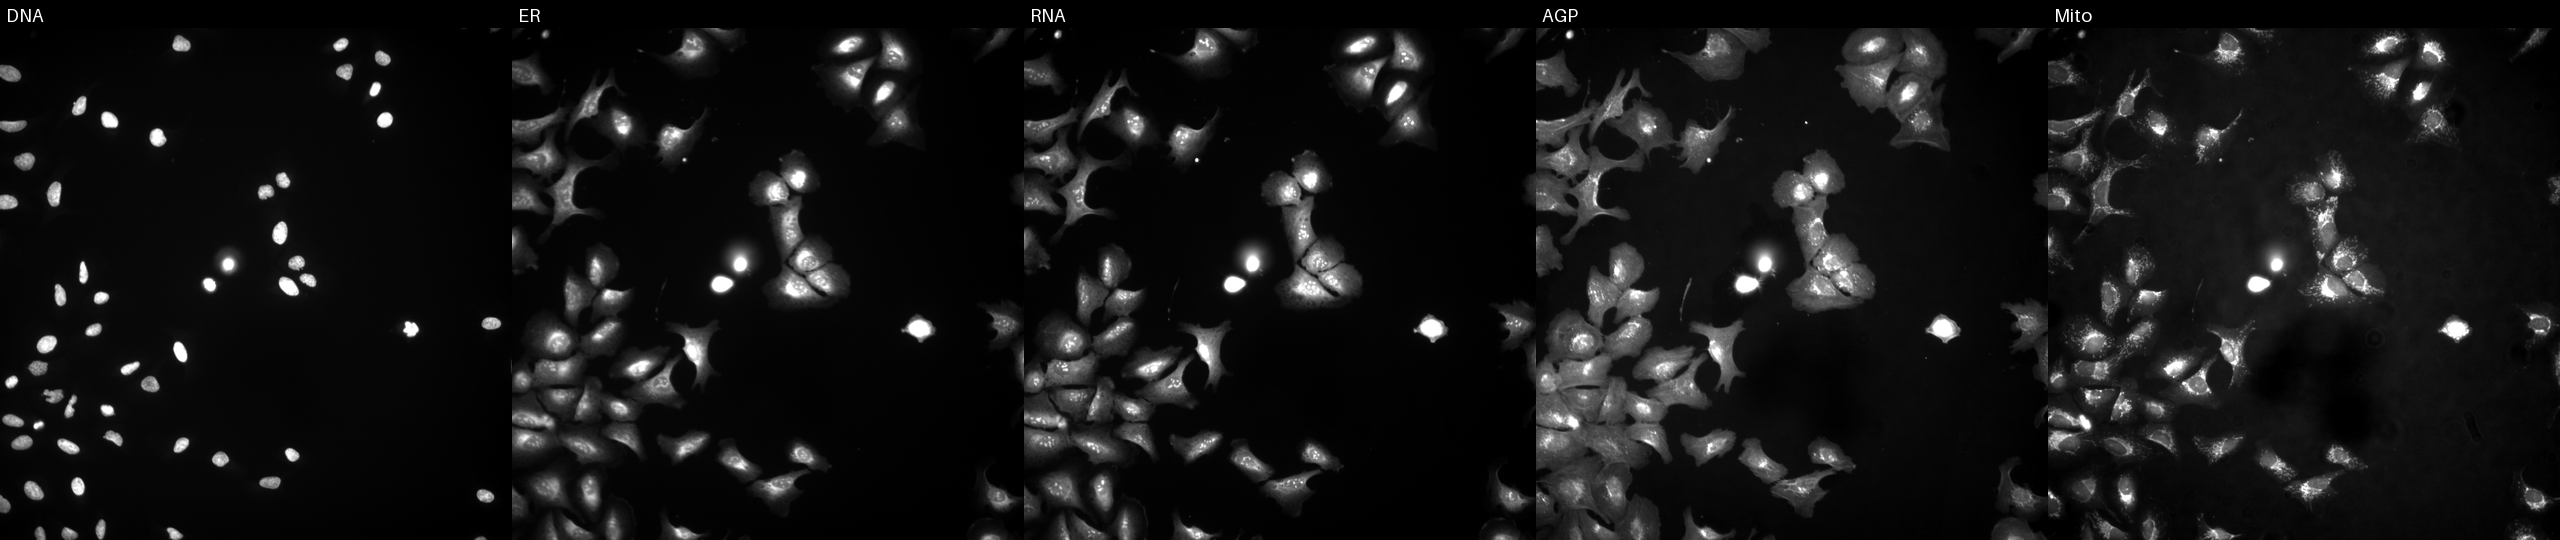
JUMP Cell Painting — ORF plate. U2OS cells in an empty control well (no perturbation) (JUMP id JCP2022_999999). From left to right: DNA (nuclei); ER (endoplasmic reticulum); RNA (nucleoli and cytoplasmic RNA); AGP (actin cytoskeleton, Golgi, and plasma membrane); Mito (mitochondria).